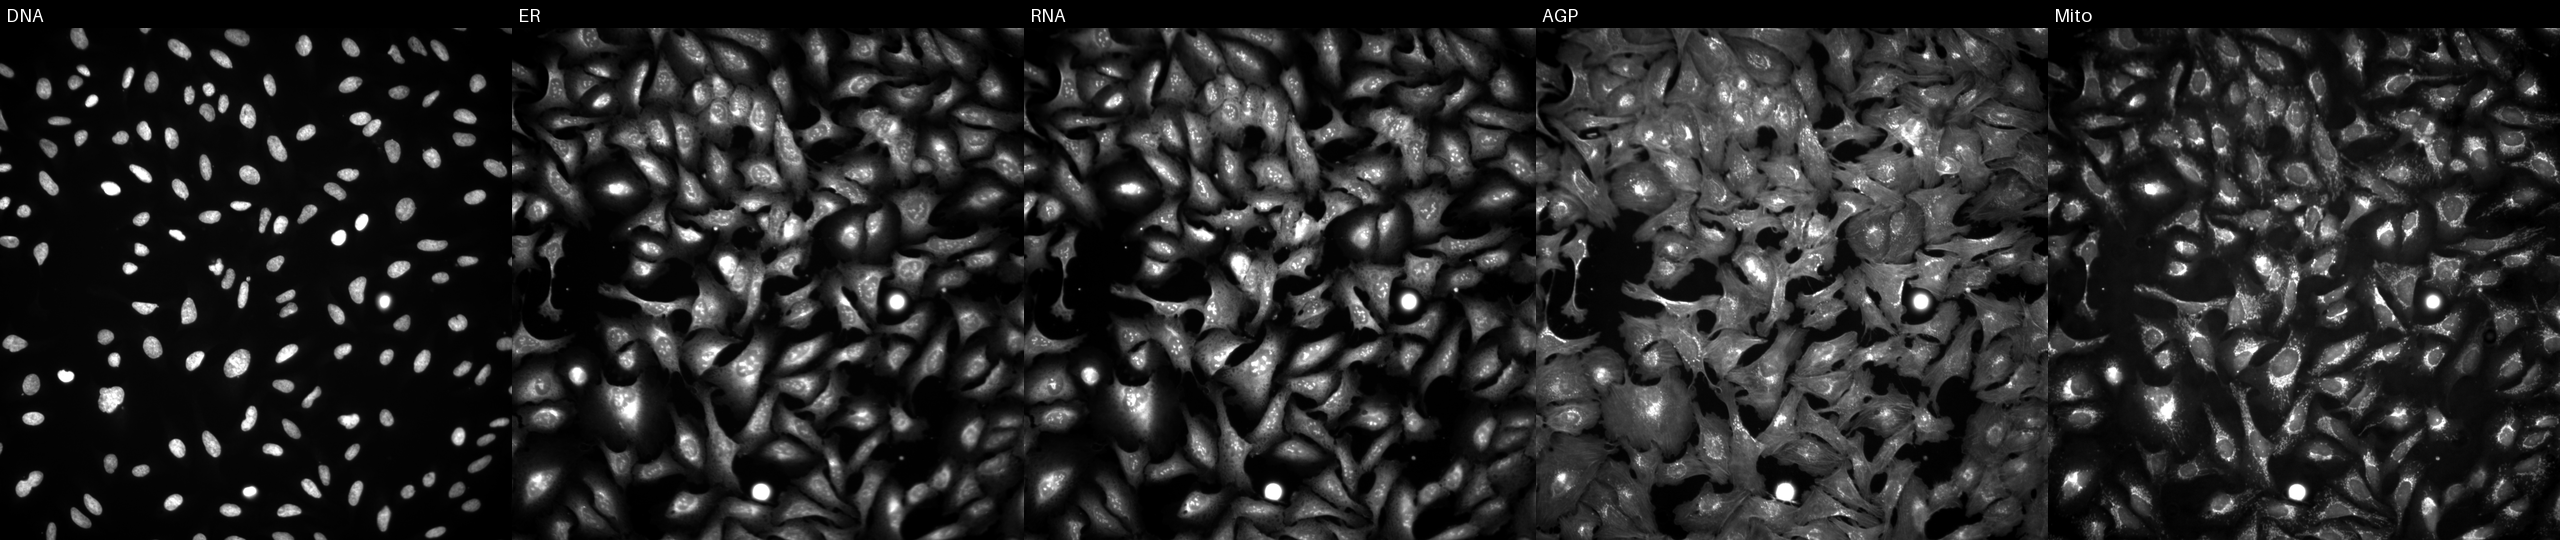
U2OS cells, Cell Painting assay, overexpressing LMTK2 via ORF transduction (JUMP id JCP2022_914016). Panels show, left to right, Hoechst 33342, concanavalin A, SYTO 14, phalloidin and WGA, MitoTracker. Each panel is percentile-stretched 16-bit fluorescence. Source 4, plate BR00123945, well A16.